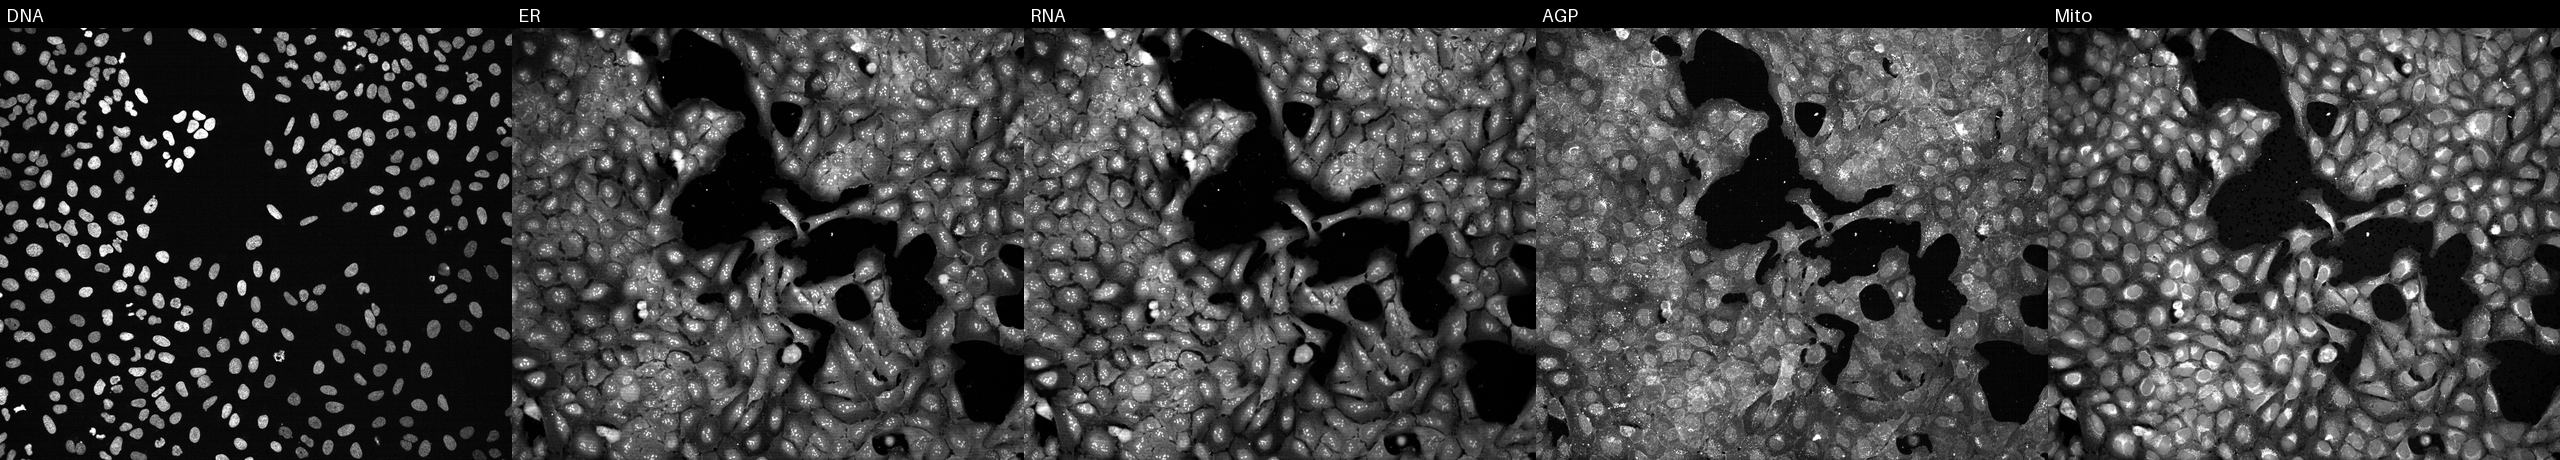
U2OS cells, Cell Painting assay, with SERPINB1 knocked out by CRISPR. From left to right: Hoechst 33342, concanavalin A, SYTO 14, phalloidin and WGA, MitoTracker. Each panel is percentile-stretched 16-bit fluorescence.